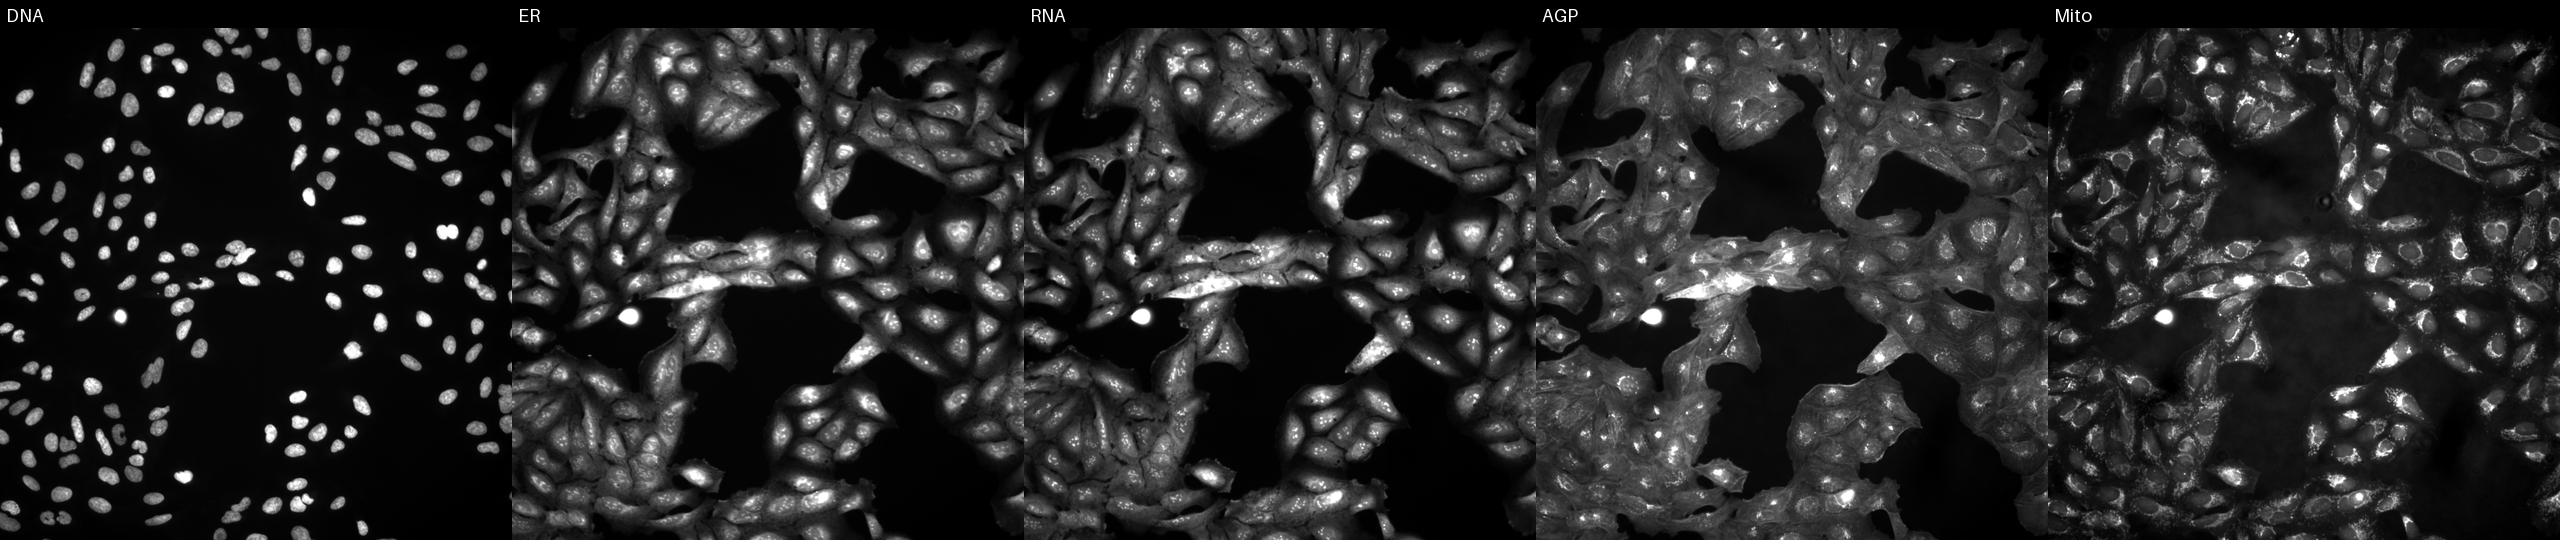
This image strip shows the five Cell Painting channels for a single field of U2OS cells in an empty control well (no perturbation) (JUMP id JCP2022_999999). The five panels, left to right, show DNA (nuclei); ER (endoplasmic reticulum); RNA (nucleoli and cytoplasmic RNA); AGP (actin cytoskeleton, Golgi, and plasma membrane); Mito (mitochondria).